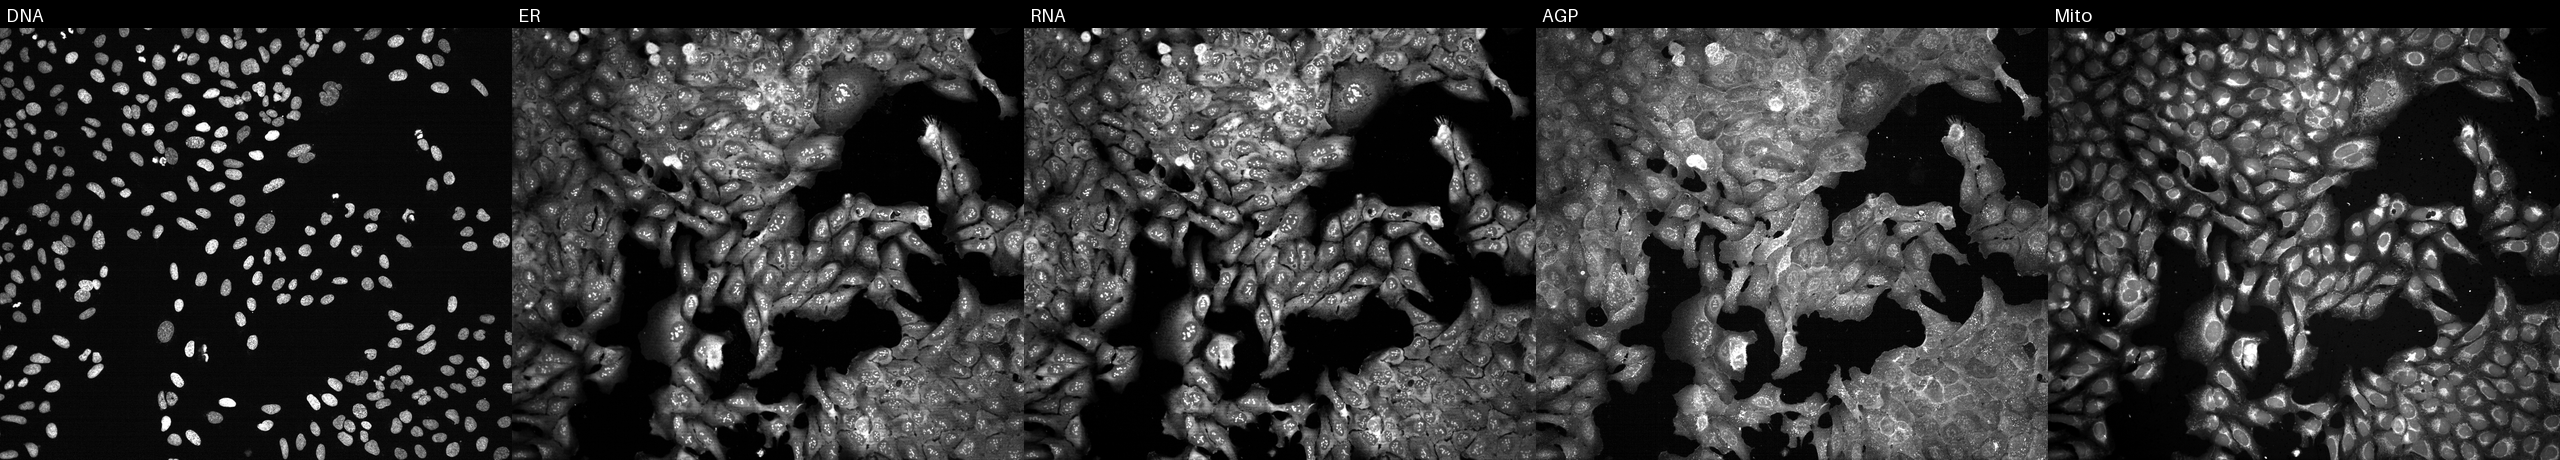
High-content fluorescence microscopy (Cell Painting). Cell line: U2OS. Perturbation: CRISPR-edited to disrupt DAO. From left to right: Hoechst 33342, concanavalin A, SYTO 14, phalloidin and WGA, MitoTracker.